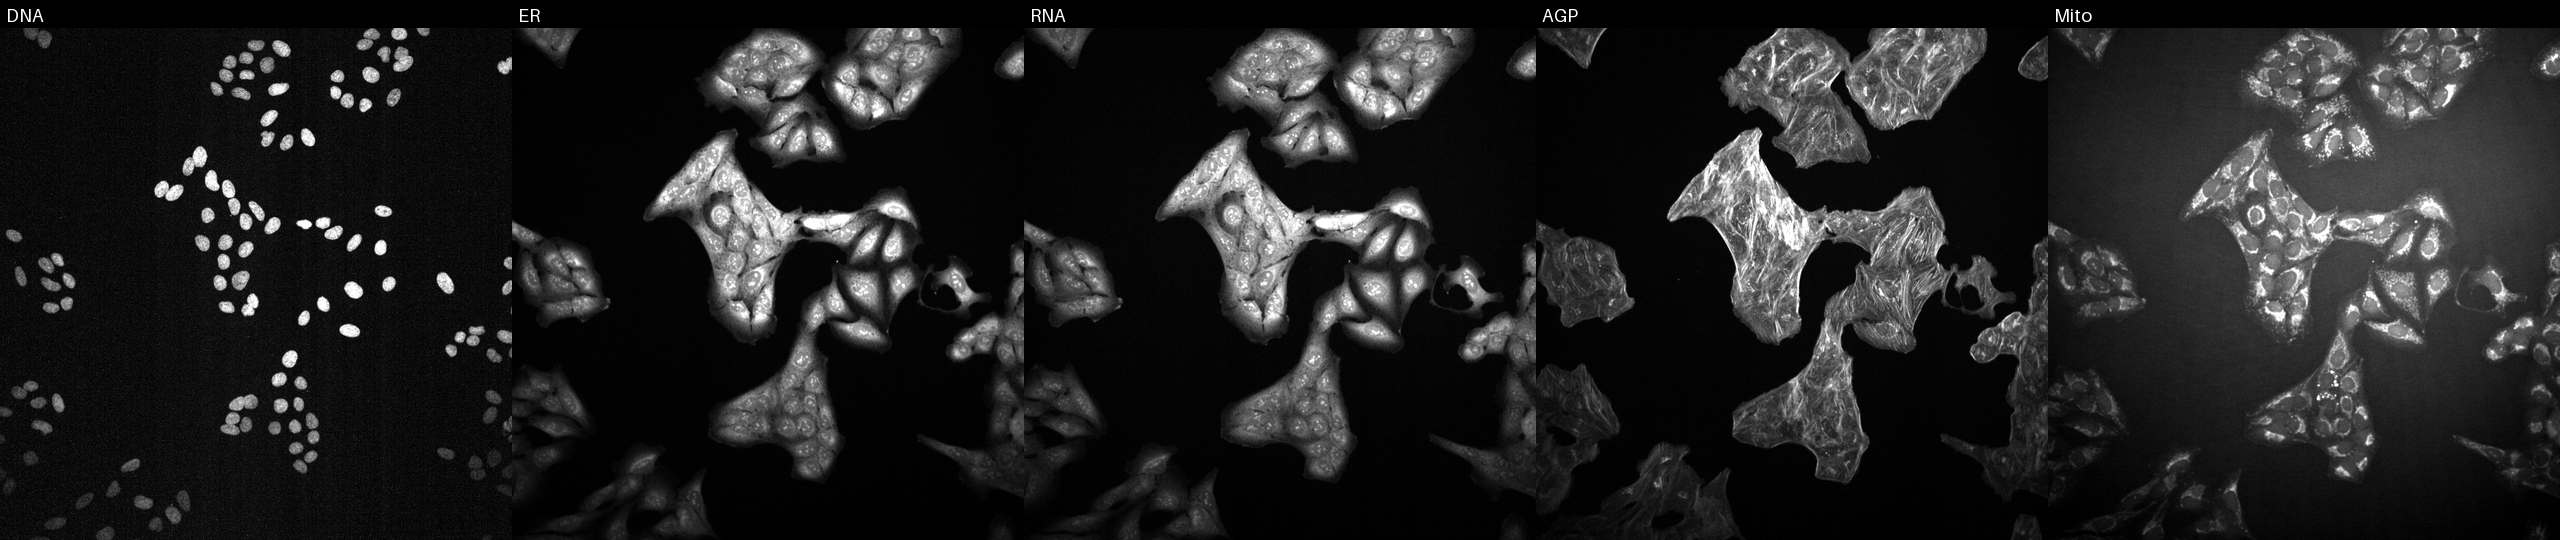
Five-channel Cell Painting image of U2OS cells treated with a small-molecule compound (InChIKey AZYDQCGCBQYFSE-UHFFFAOYSA-N). The five panels, left to right, show DNA (nuclei); ER (endoplasmic reticulum); RNA (nucleoli and cytoplasmic RNA); AGP (actin cytoskeleton, Golgi, and plasma membrane); Mito (mitochondria).